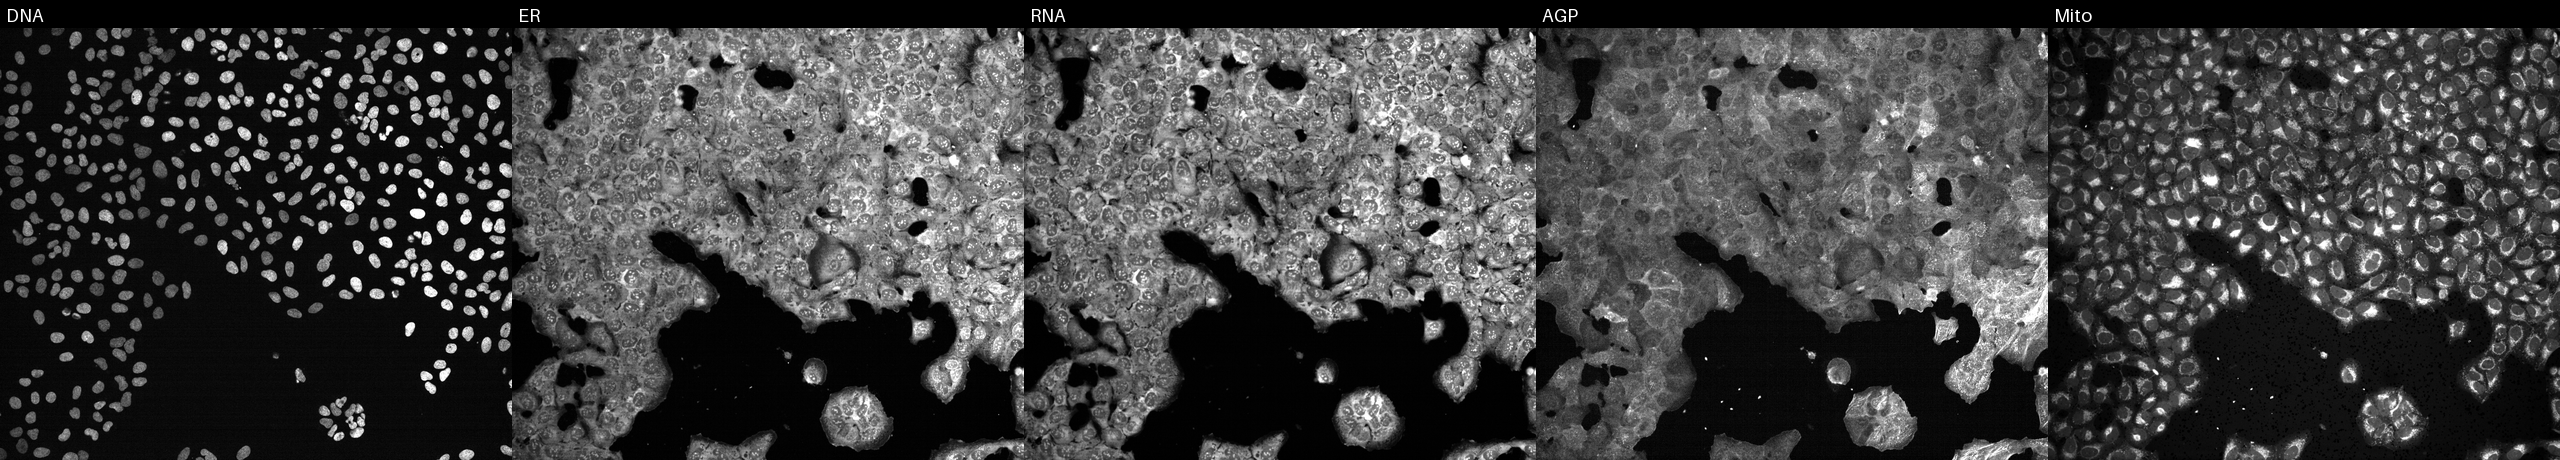
This image strip shows the five Cell Painting channels for a single field of U2OS cells exposed to the positive-control compound NVS-PAK1-1 (JUMP id JCP2022_064022). The five panels, left to right, show DNA, ER, RNA, AGP, and Mito. Source 13, plate CP-CC9-R2-02, well N01.